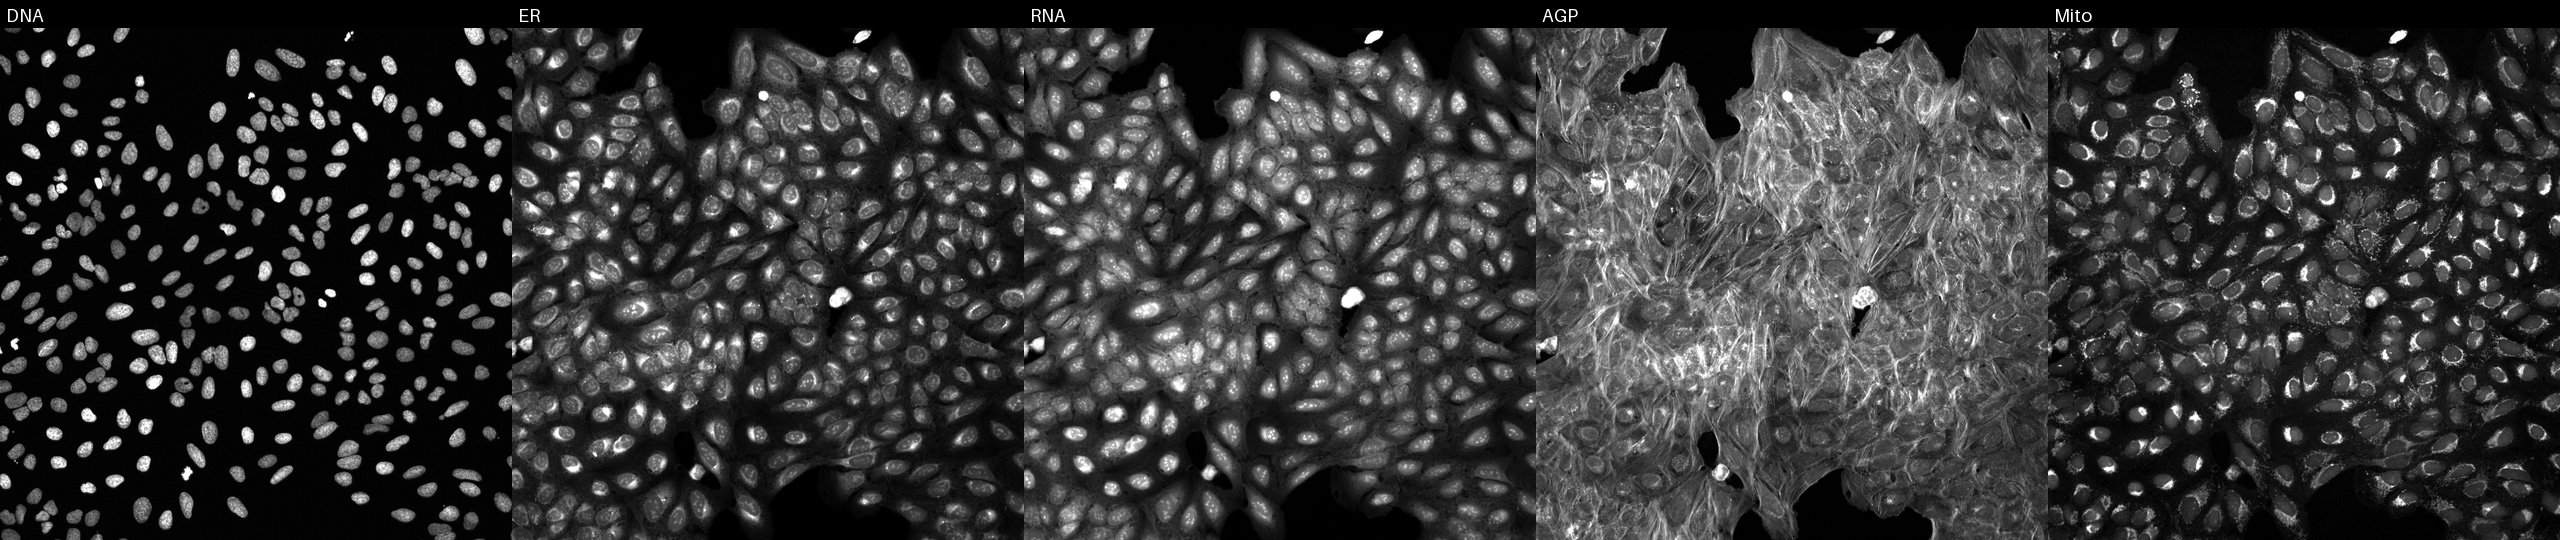
Five-channel Cell Painting image of U2OS cells treated with a small-molecule compound (InChIKey SYXMNONTBCYUNL-UHFFFAOYSA-N) [SMILES: c1ccc(-n2ncc3c(=NCc4coc(-c5cccs5)n4)[nH]cnc32)cc1] (JUMP id JCP2022_086488). From left to right: DNA (nuclei); ER (endoplasmic reticulum); RNA (nucleoli and cytoplasmic RNA); AGP (actin cytoskeleton, Golgi, and plasma membrane); Mito (mitochondria). Source 6, plate 110000293083, well A19.